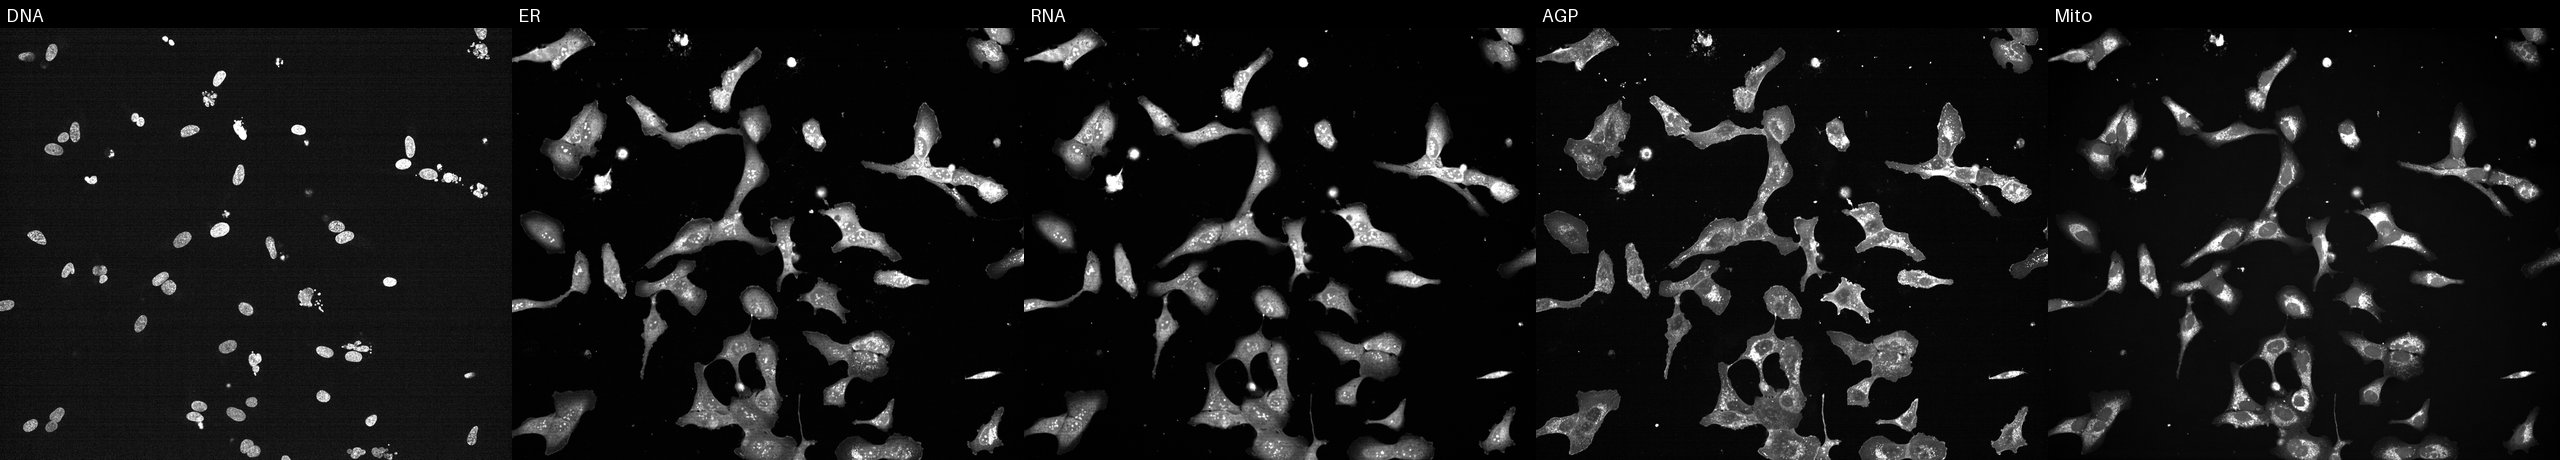
U2OS cells, Cell Painting assay, treated with a small-molecule compound (InChIKey XQVVPGYIWAGRNI-UHFFFAOYSA-N). Panels show, left to right, DNA, ER, RNA, AGP, and Mito. Each panel is percentile-stretched 16-bit fluorescence. Source 7, plate CP2-SC1-25, well D07.